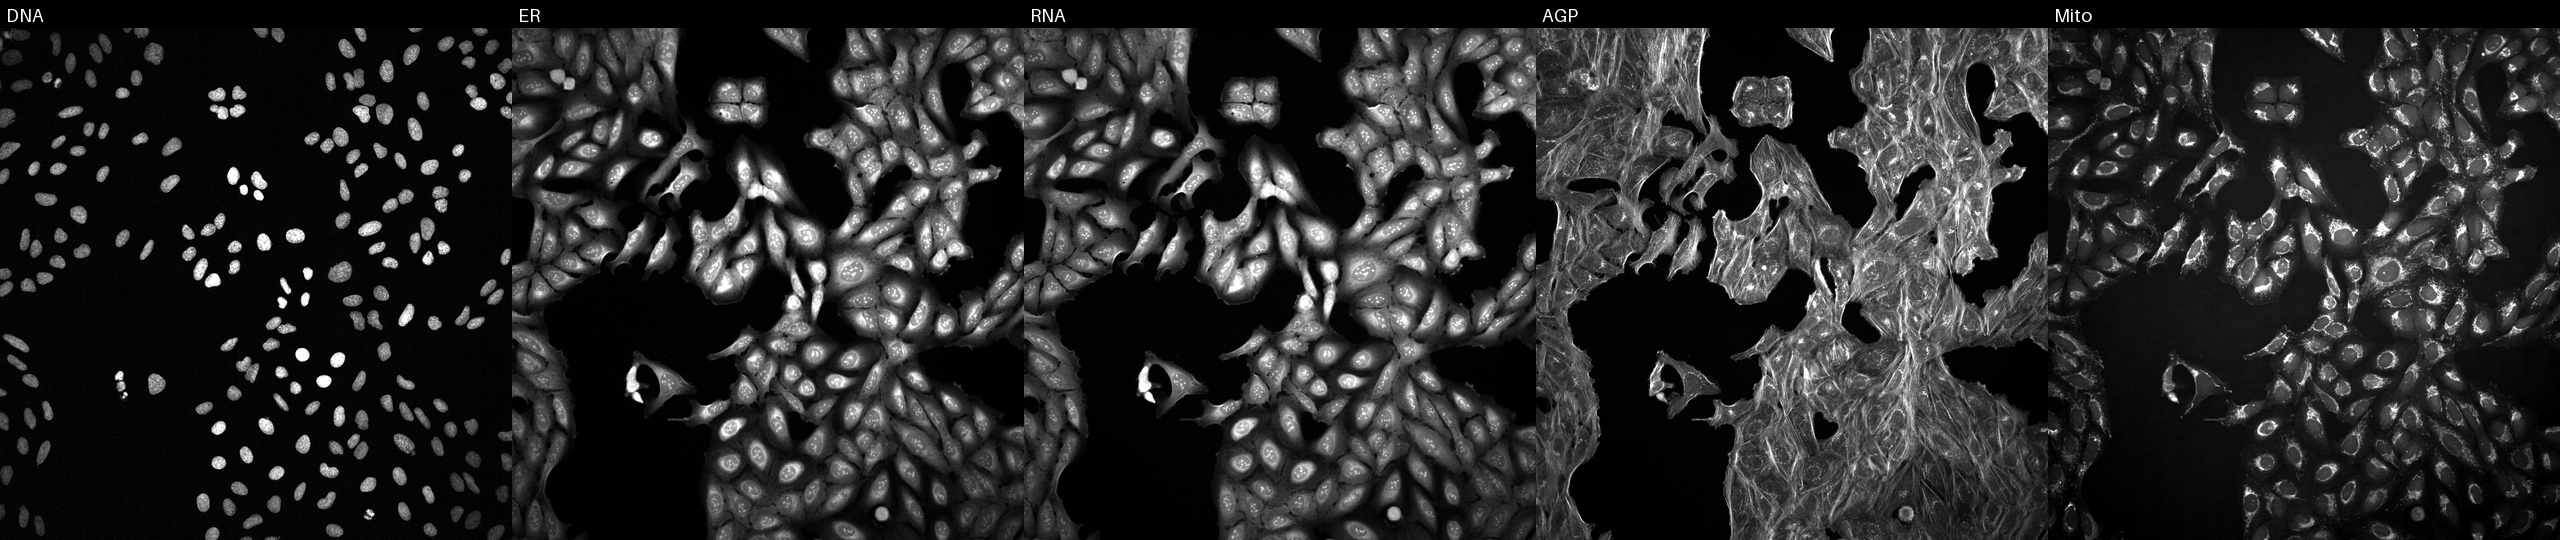
High-content fluorescence microscopy (Cell Painting). Cell line: U2OS. Perturbation: treated with a small-molecule compound (InChIKey SHIVQKXRGCRQBO-UHFFFAOYSA-N) [SMILES: O=C(c1cccc(Cl)c1)N1CCN(c2ccc3nncn3n2)CC1] (JUMP id JCP2022_083237). The five panels, left to right, show DNA, ER, RNA, AGP, and Mito.